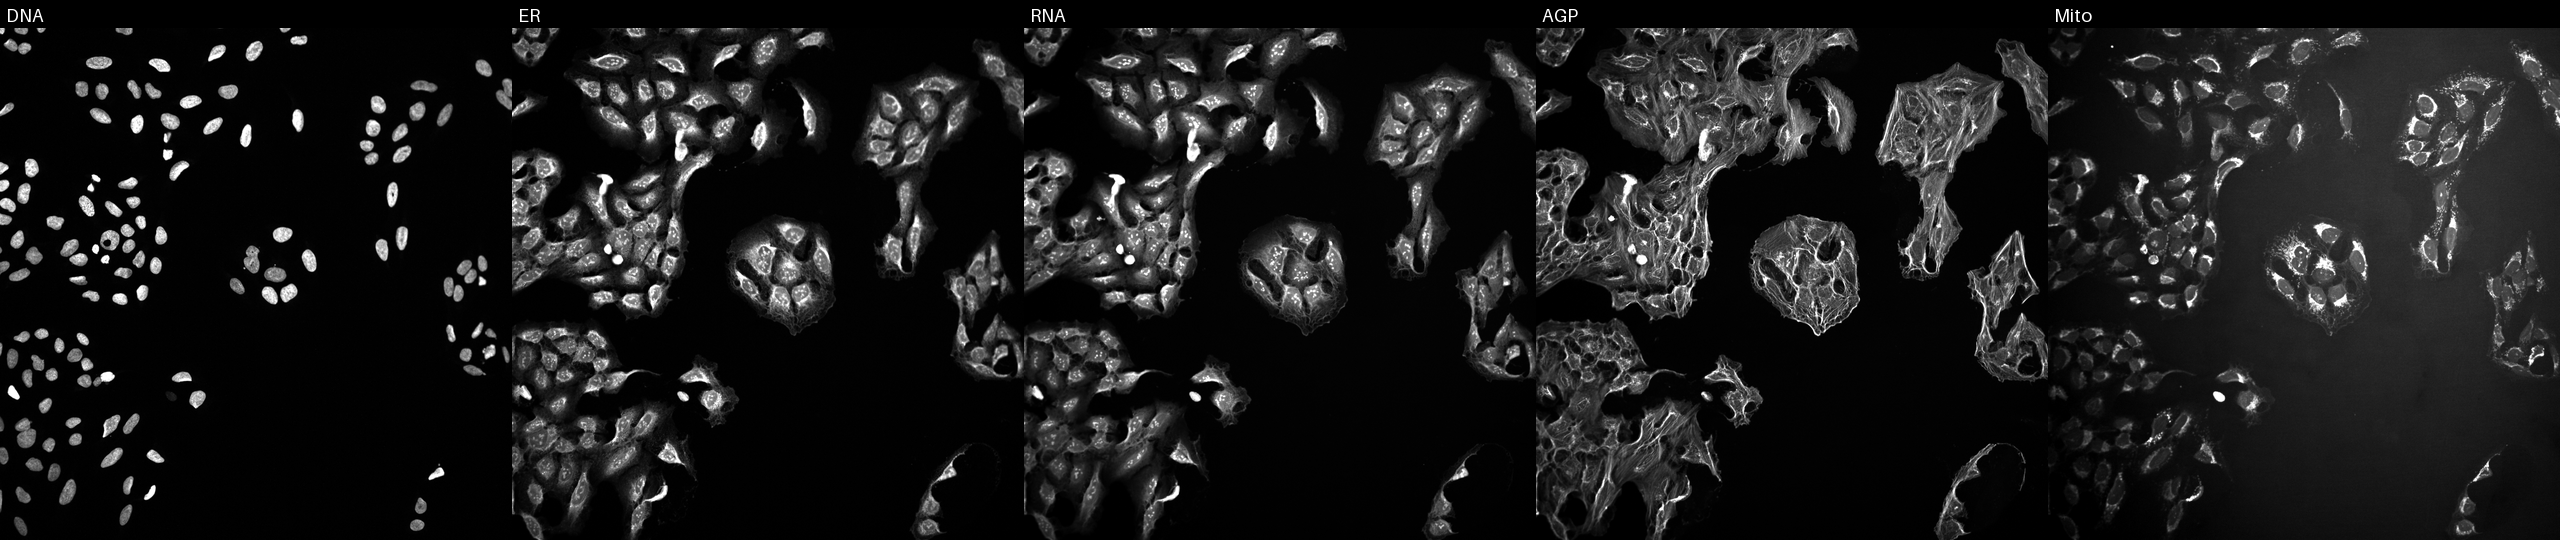
JUMP Cell Painting — TARGET2 plate. U2OS cells exposed to a small-molecule compound (InChIKey HCRKCZRJWPKOAR-UHFFFAOYSA-N) (JUMP id JCP2022_029365). Panels show, left to right, DNA (nuclei); ER (endoplasmic reticulum); RNA (nucleoli and cytoplasmic RNA); AGP (actin cytoskeleton, Golgi, and plasma membrane); Mito (mitochondria).